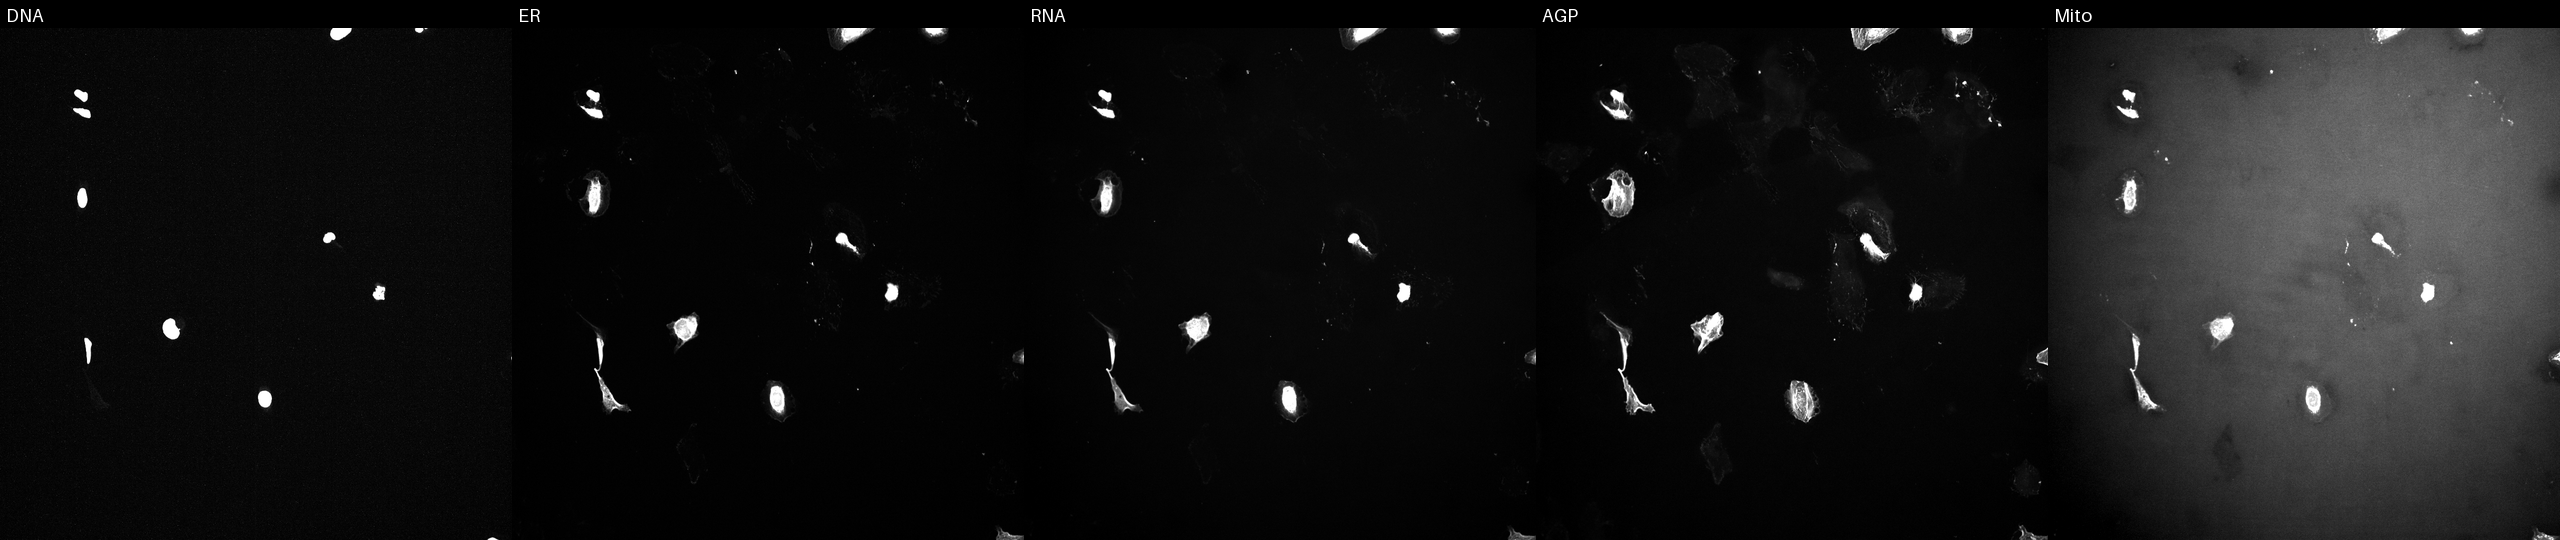
Five-channel Cell Painting image of U2OS cells exposed to a small-molecule compound (InChIKey AYCPARAPKDAOEN-UHFFFAOYSA-N) (JUMP id JCP2022_004587). The five panels, left to right, show Hoechst 33342, concanavalin A, SYTO 14, phalloidin and WGA, MitoTracker.